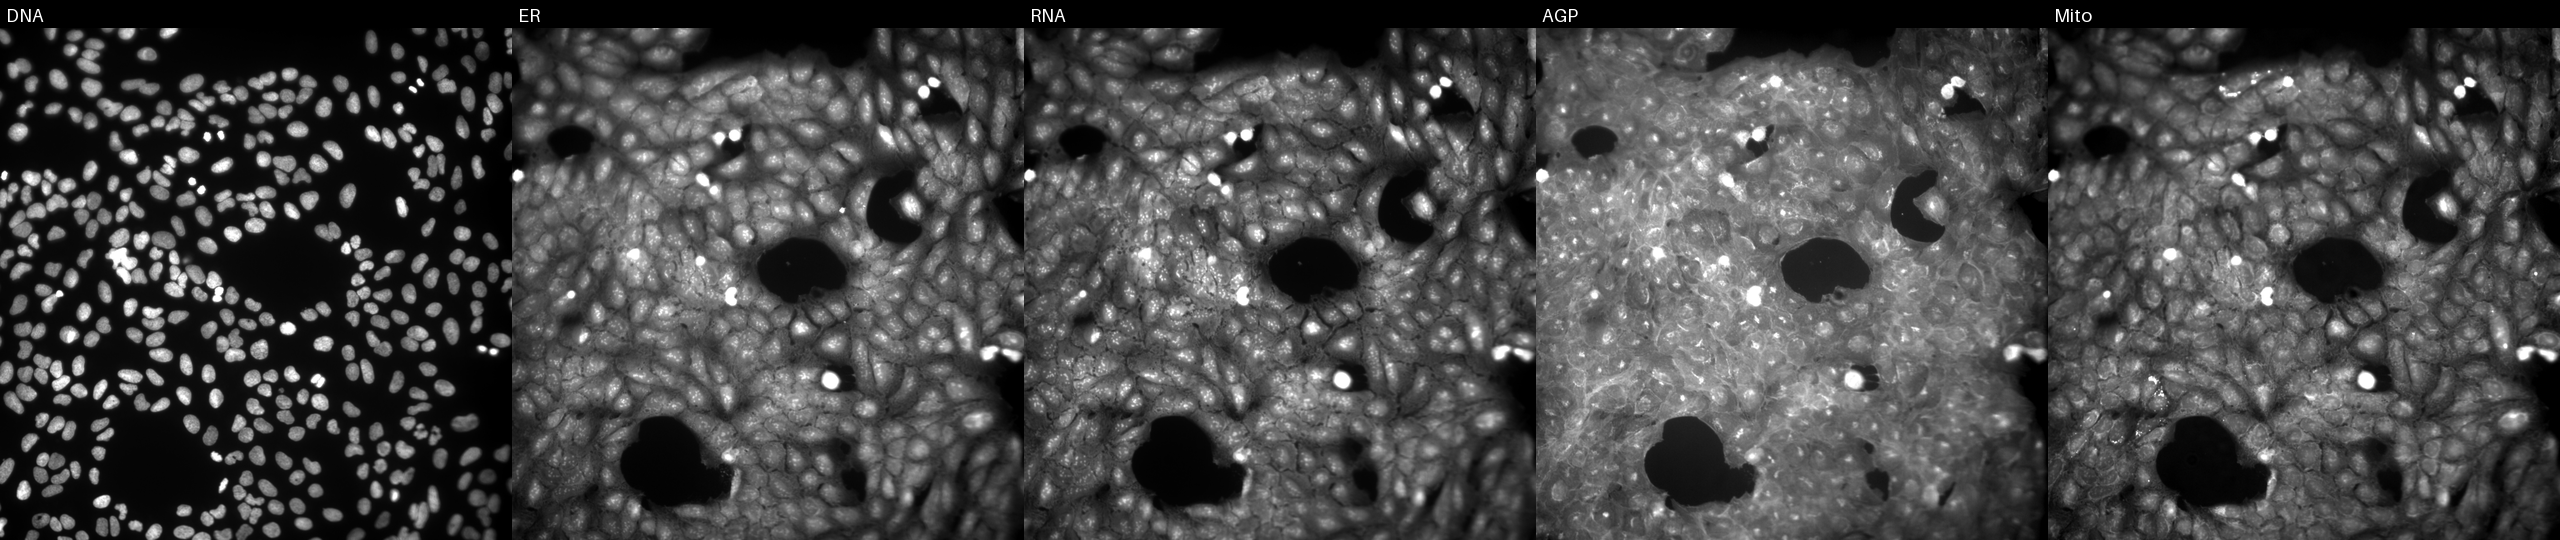
Five-channel Cell Painting image of U2OS cells exposed to a small-molecule compound. Panels show, left to right, DNA (nuclei); ER (endoplasmic reticulum); RNA (nucleoli and cytoplasmic RNA); AGP (actin cytoskeleton, Golgi, and plasma membrane); Mito (mitochondria).